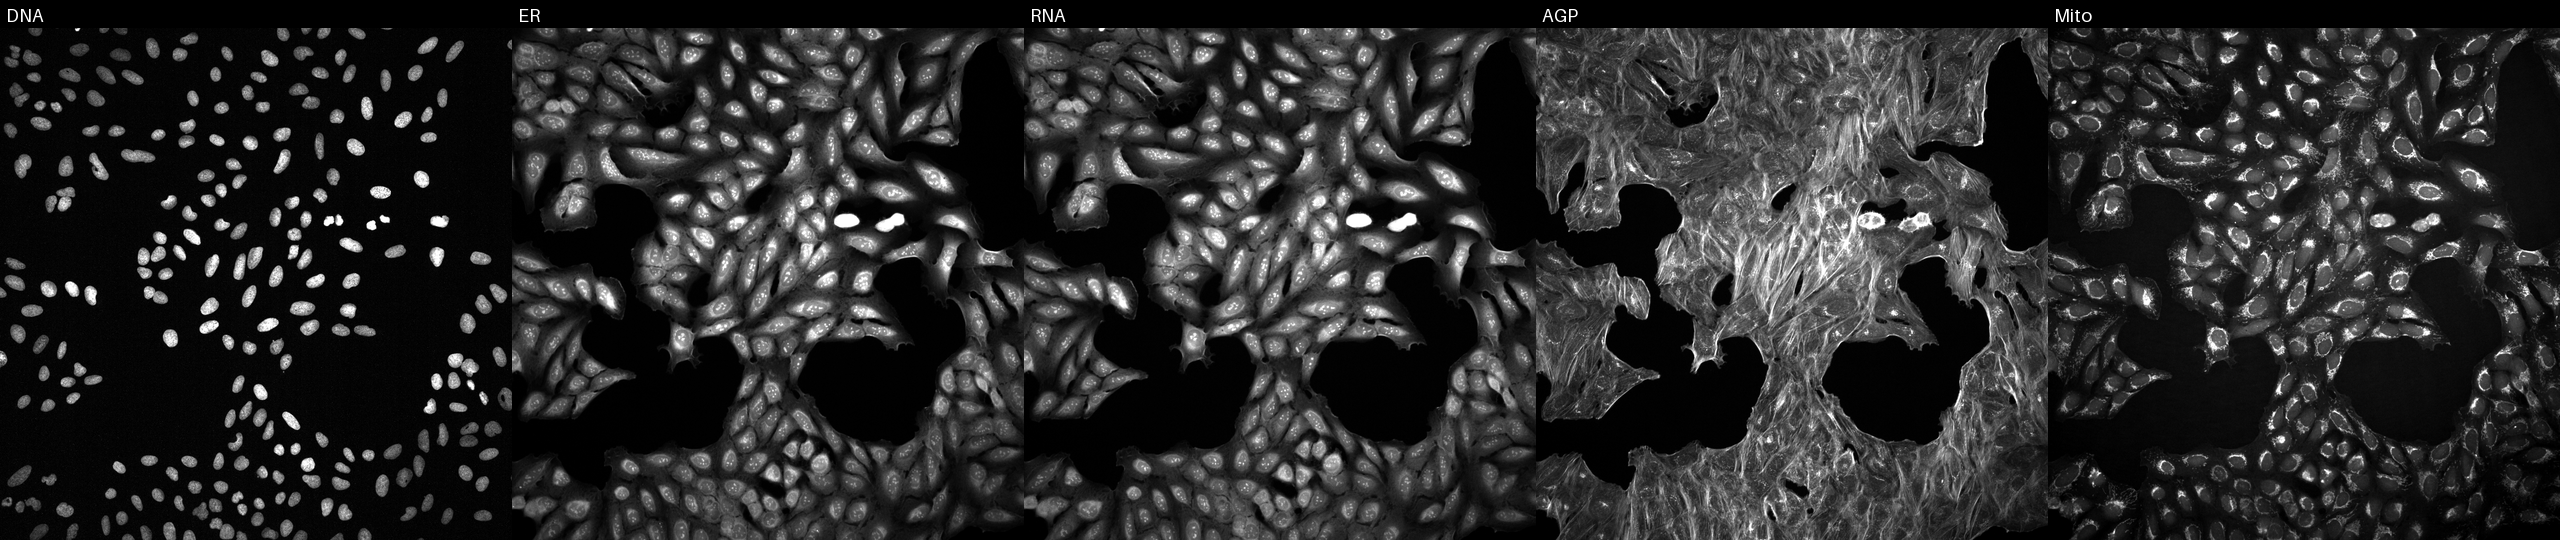
Five-channel Cell Painting image of U2OS cells perturbed with a small-molecule compound (InChIKey GDGIVSREGUOIJZ-UHFFFAOYSA-N). From left to right: Hoechst 33342, concanavalin A, SYTO 14, phalloidin and WGA, MitoTracker. Source 2, plate 1053601756, well M07.